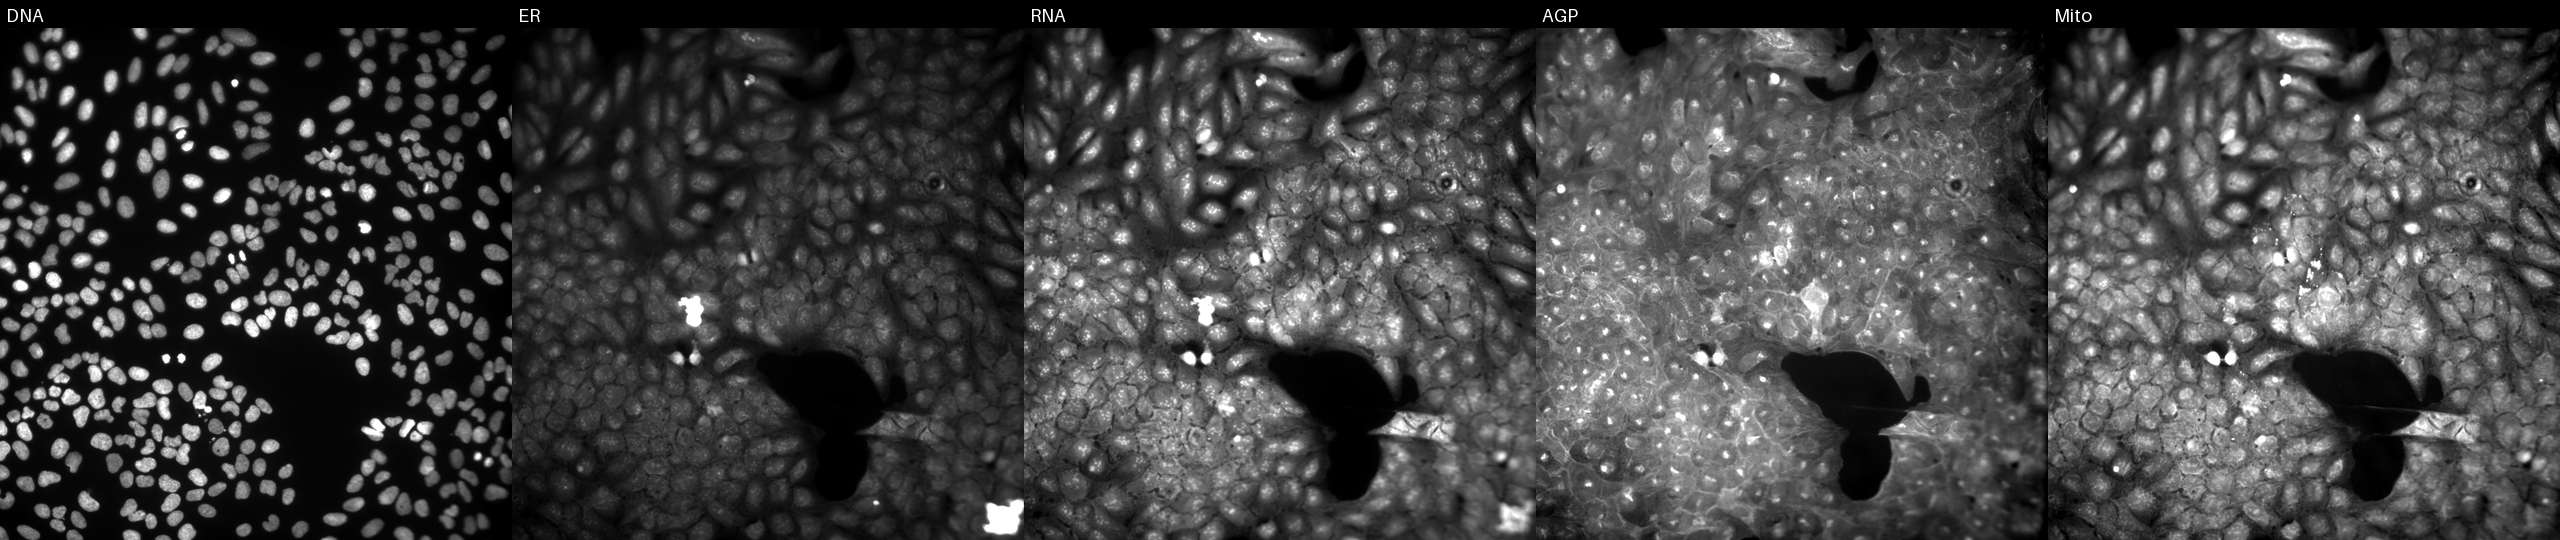
JUMP Cell Painting — COMPOUND plate. U2OS cells treated with a small-molecule compound (InChIKey HZAWSECNAURSLI-UHFFFAOYSA-N) [SMILES: Cc1ccc(C2Nc3cccc4cccc(c34)N2)cc1] (JUMP id JCP2022_033561). From left to right: DNA, ER, RNA, AGP, and Mito. Source 9, plate GR00003382, well AE42.